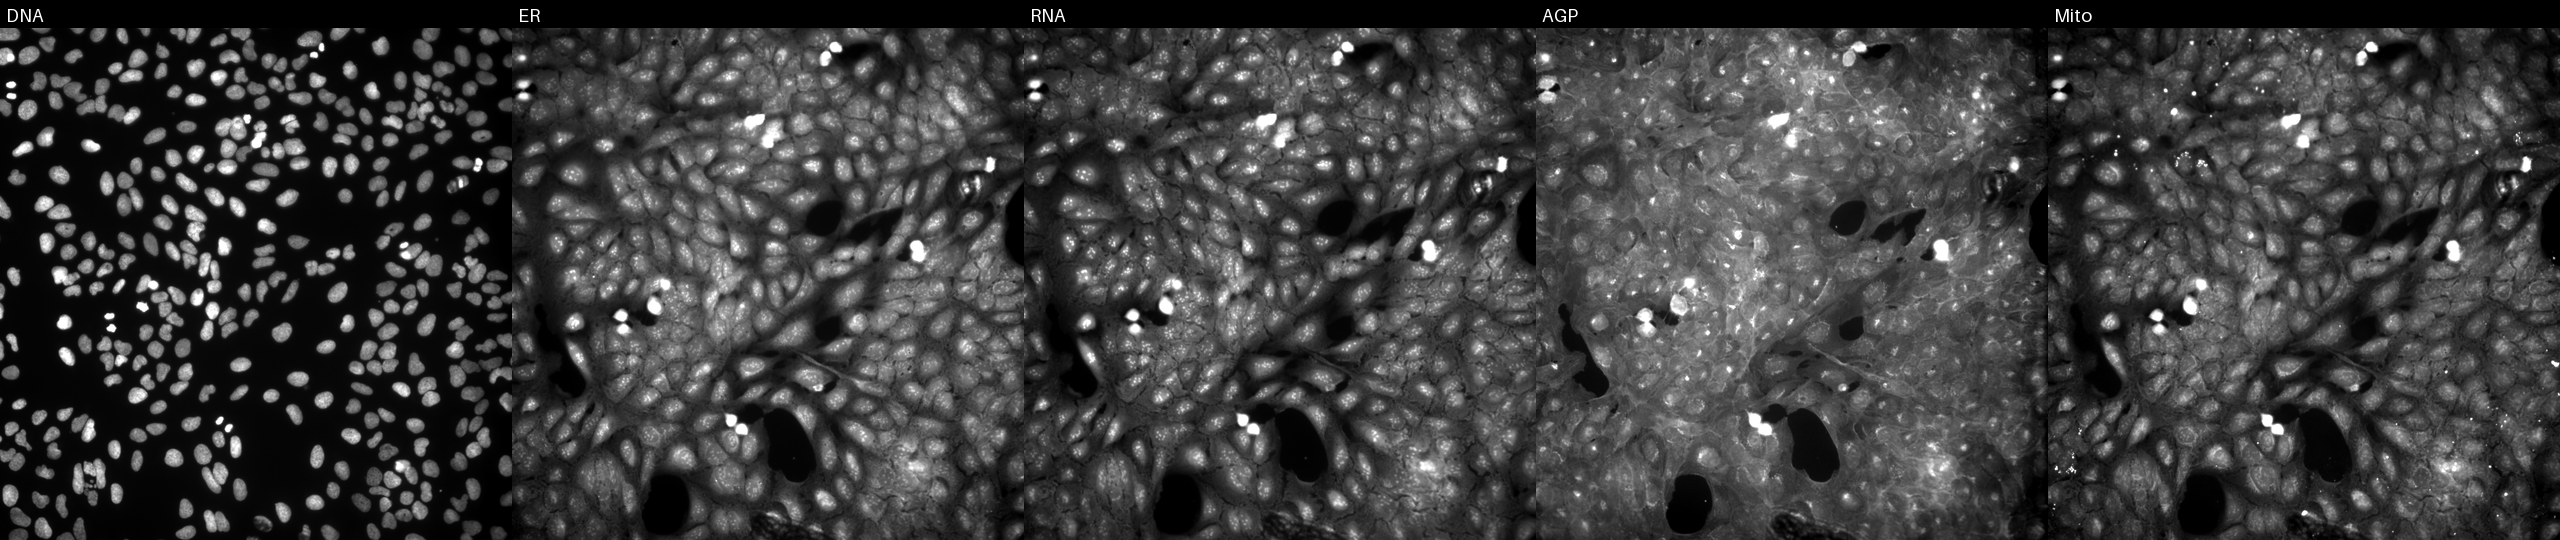
U2OS cells, Cell Painting assay, treated with a small-molecule compound (InChIKey KHFVJVOGUDLFTA-UHFFFAOYSA-N) (JUMP id JCP2022_044609). From left to right: Hoechst 33342, concanavalin A, SYTO 14, phalloidin and WGA, MitoTracker. Each panel is percentile-stretched 16-bit fluorescence.